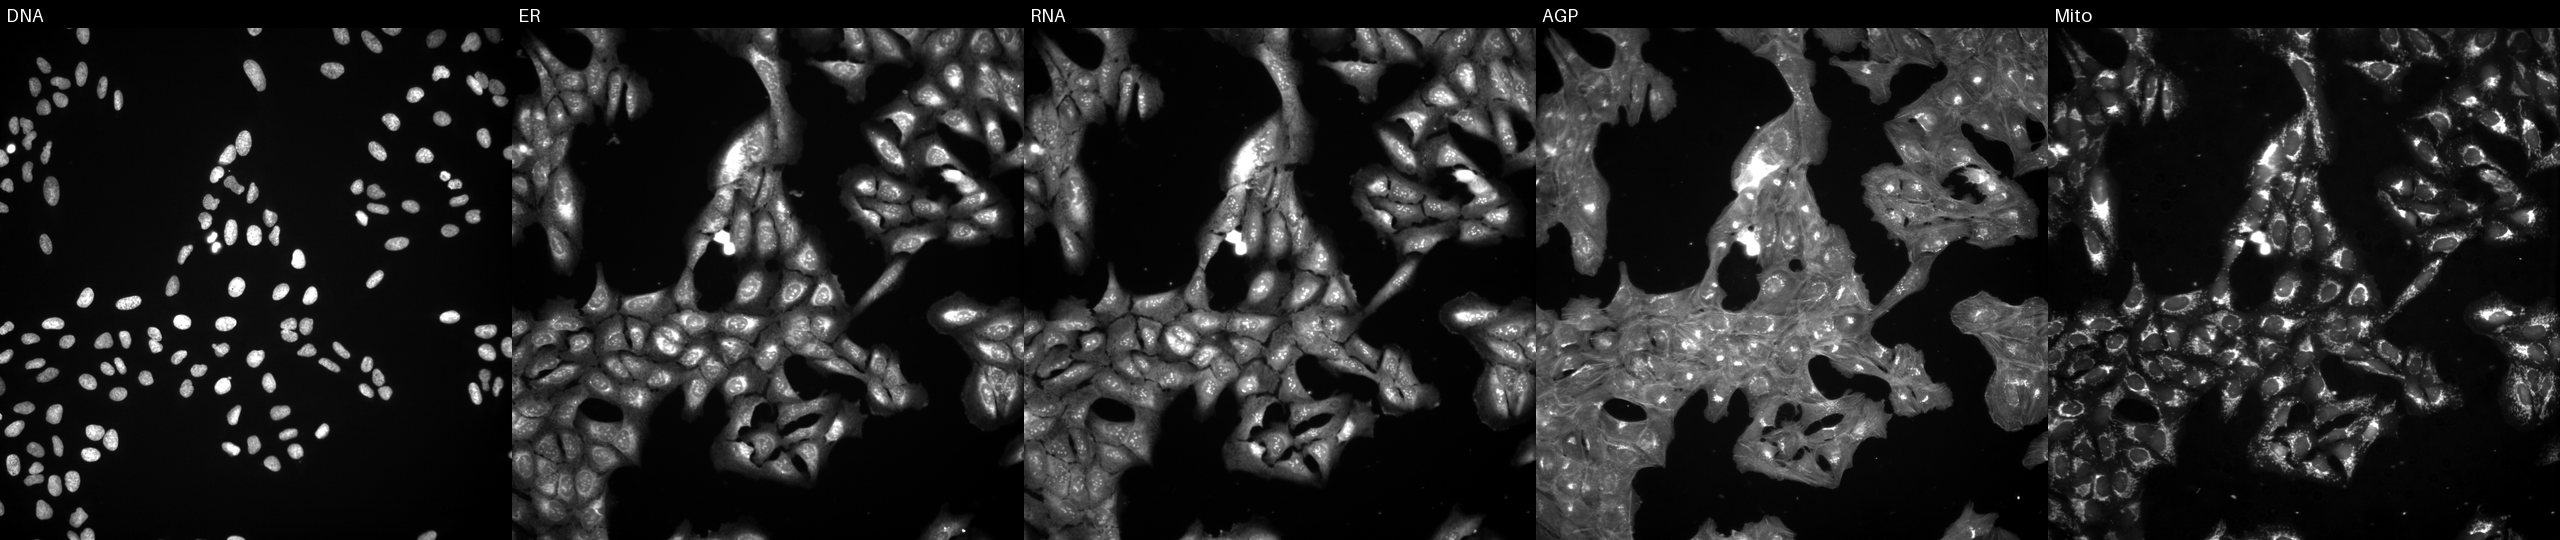
High-content fluorescence microscopy (Cell Painting). Cell line: U2OS. Perturbation: treated with a small-molecule compound (InChIKey KUUJEXLRLIPQQJ-UHFFFAOYSA-N) [SMILES: OC(CN1CCNCC1)Cn1c2ccc(Br)cc2c2cc(Br)ccc21] (JUMP id JCP2022_047143). From left to right: Hoechst 33342, concanavalin A, SYTO 14, phalloidin and WGA, MitoTracker. Source 3, plate JCPQC052, well K04.